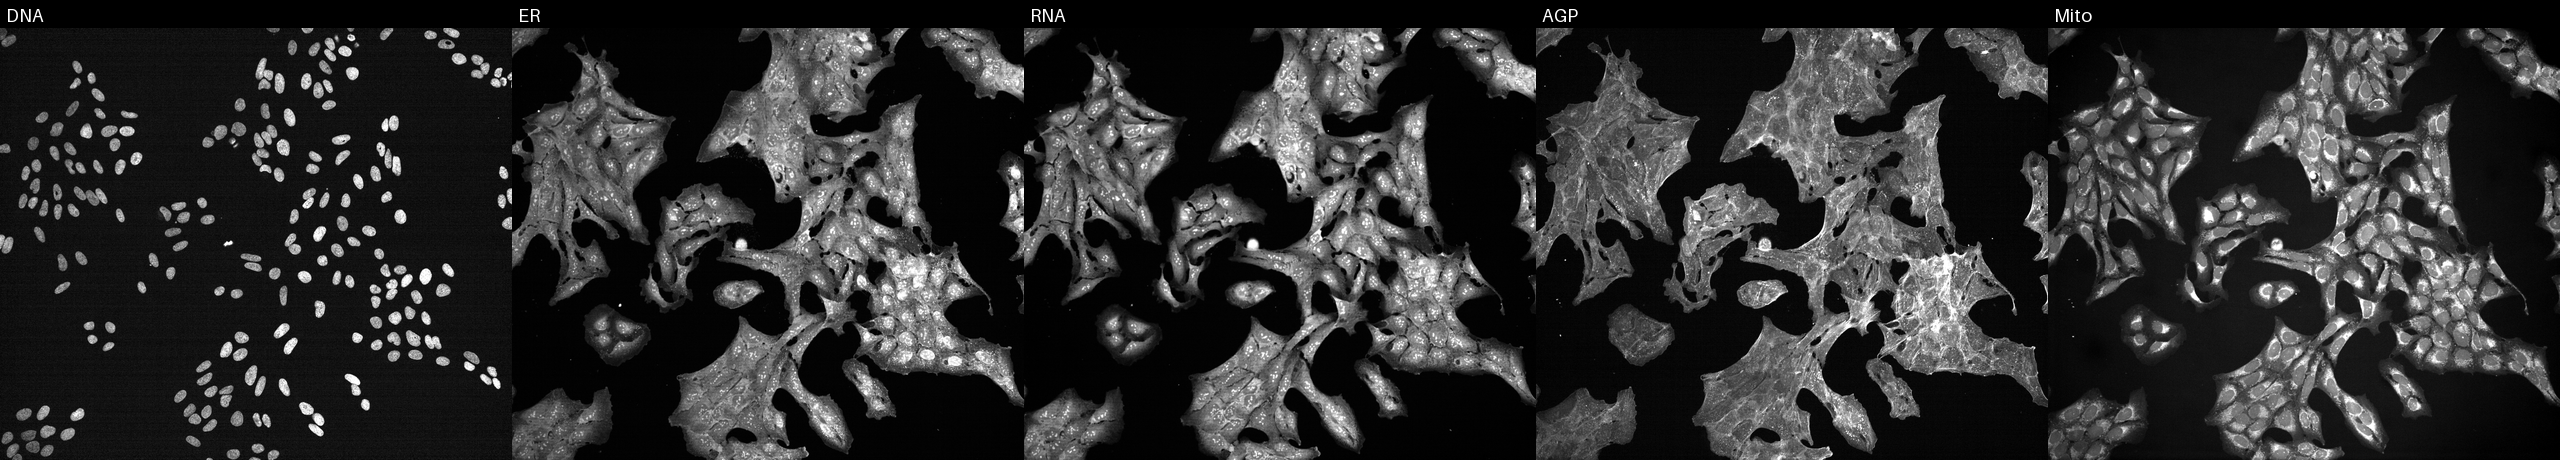
Five-channel Cell Painting image of U2OS cells treated with a small-molecule compound (JUMP id JCP2022_021751). Channels (left→right): Hoechst 33342, concanavalin A, SYTO 14, phalloidin and WGA, MitoTracker.